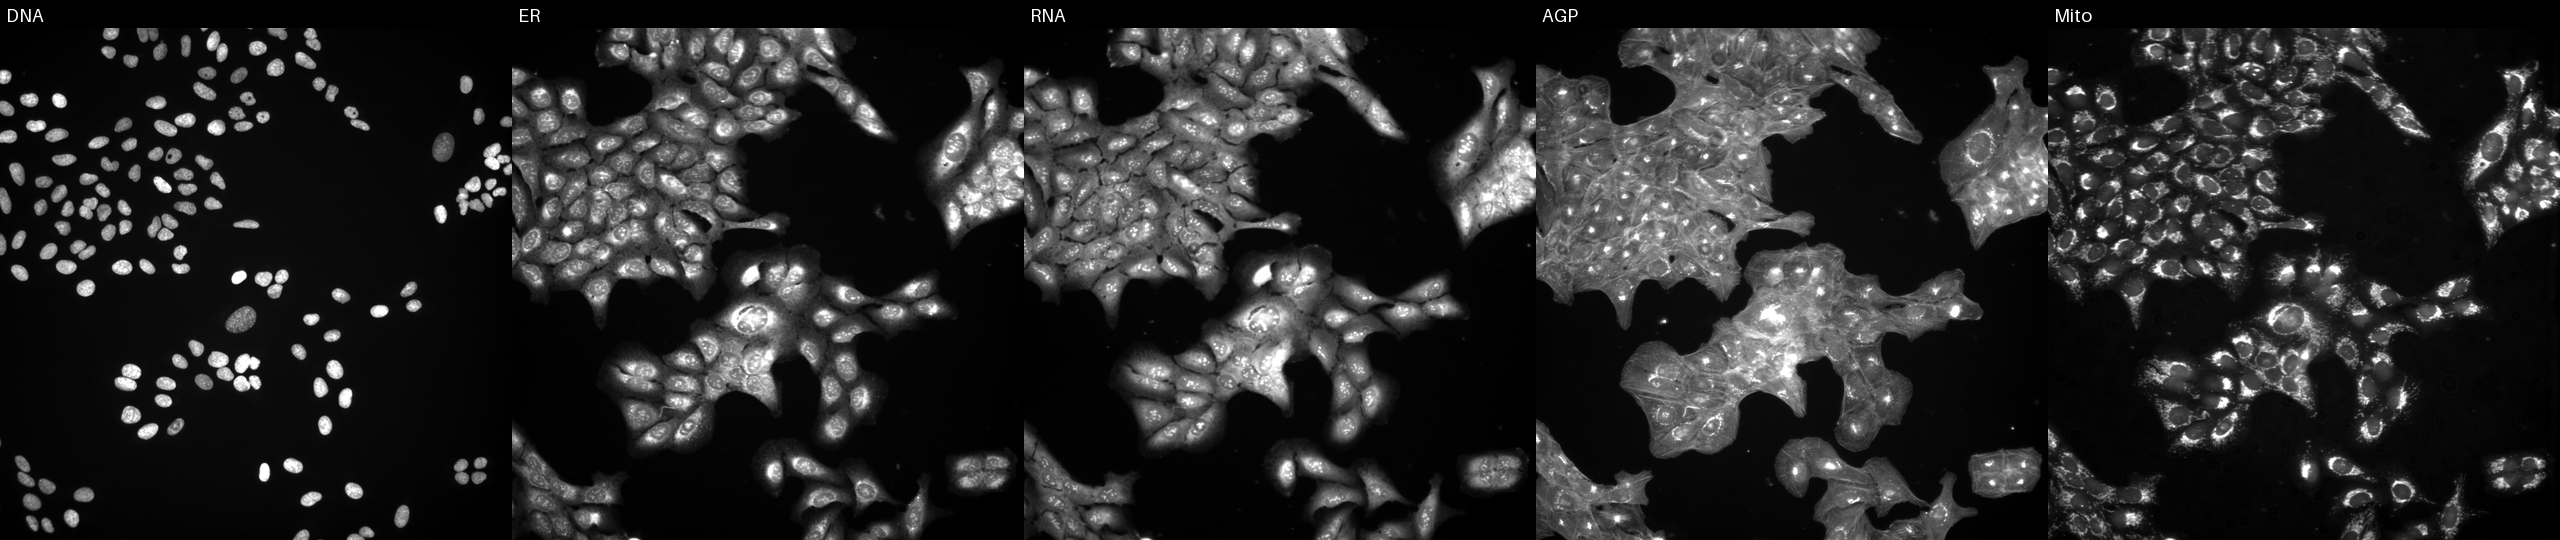
From left to right: Hoechst 33342, concanavalin A, SYTO 14, phalloidin and WGA, MitoTracker. U2OS osteosarcoma cells perturbed with a small-molecule compound. Cell Painting assay, JUMP-CP dataset.